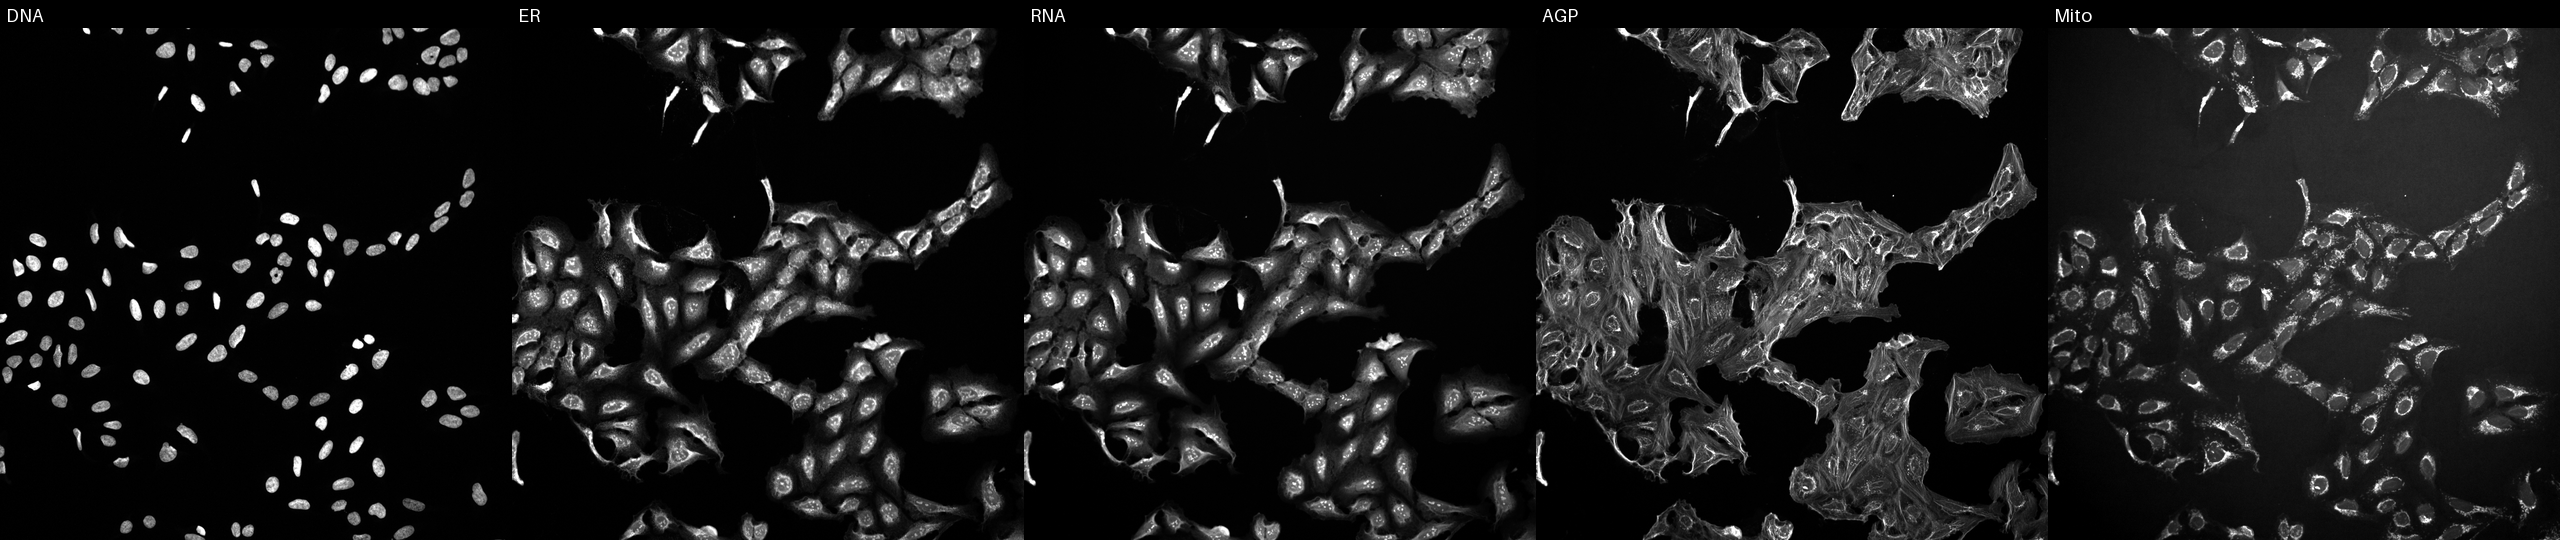
High-content fluorescence microscopy (Cell Painting). Cell line: U2OS. Perturbation: treated with a small-molecule compound (InChIKey UMUPQWIGCOZEOY-UHFFFAOYSA-N) (JUMP id JCP2022_090205). Panels show, left to right, Hoechst 33342, concanavalin A, SYTO 14, phalloidin and WGA, MitoTracker.